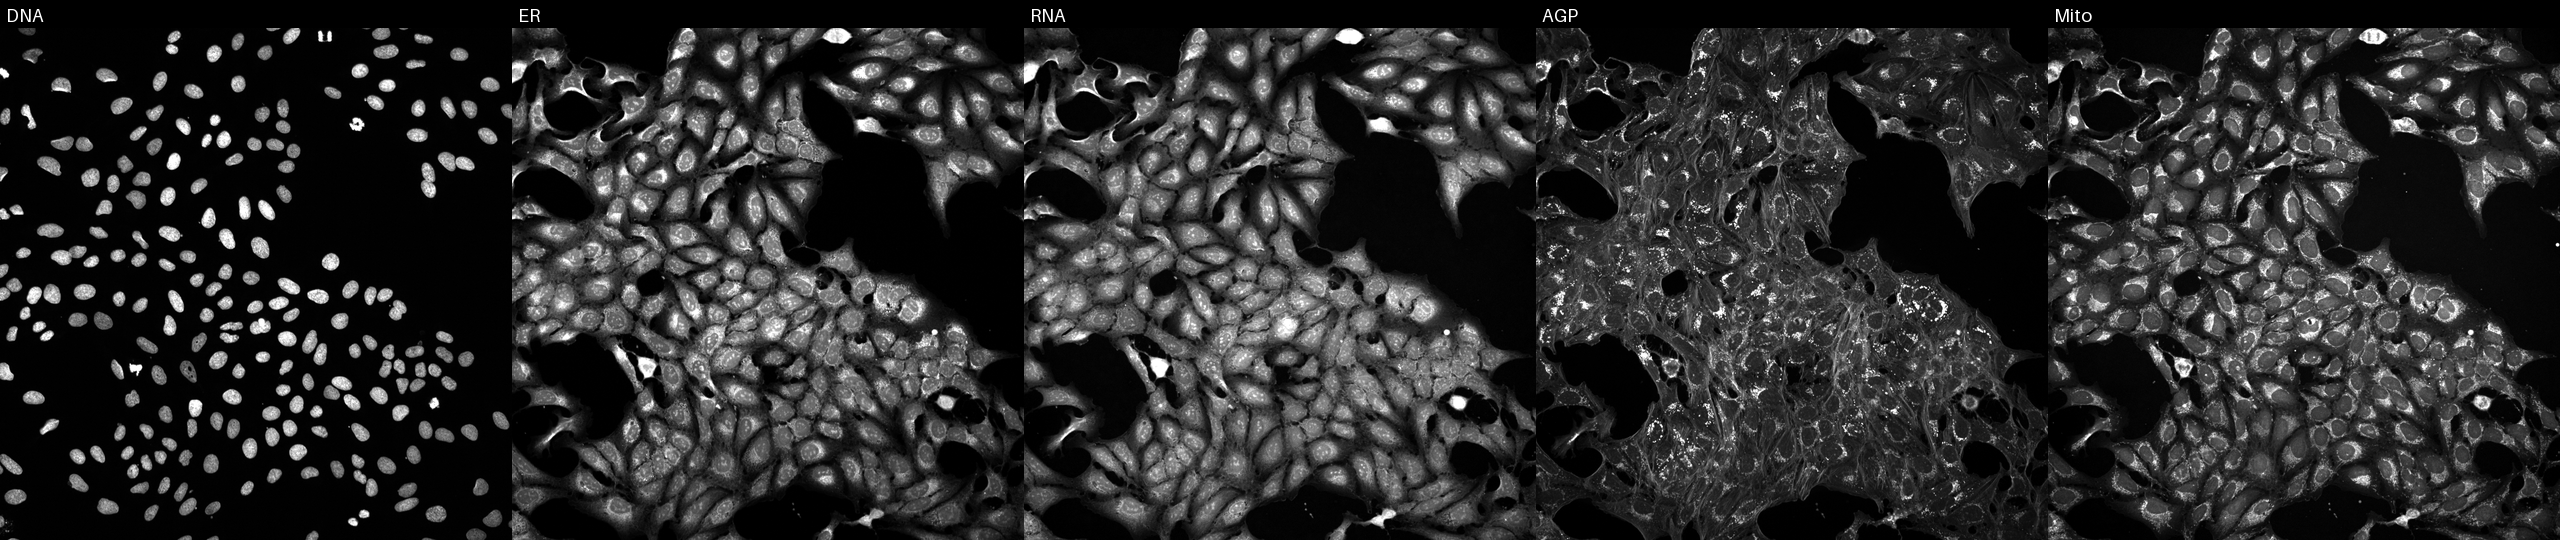
Five-channel Cell Painting image of U2OS cells treated with a small-molecule compound (InChIKey ZYVXTMKTGDARKR-UHFFFAOYSA-N) (JUMP id JCP2022_116560). The five panels, left to right, show DNA, ER, RNA, AGP, and Mito.